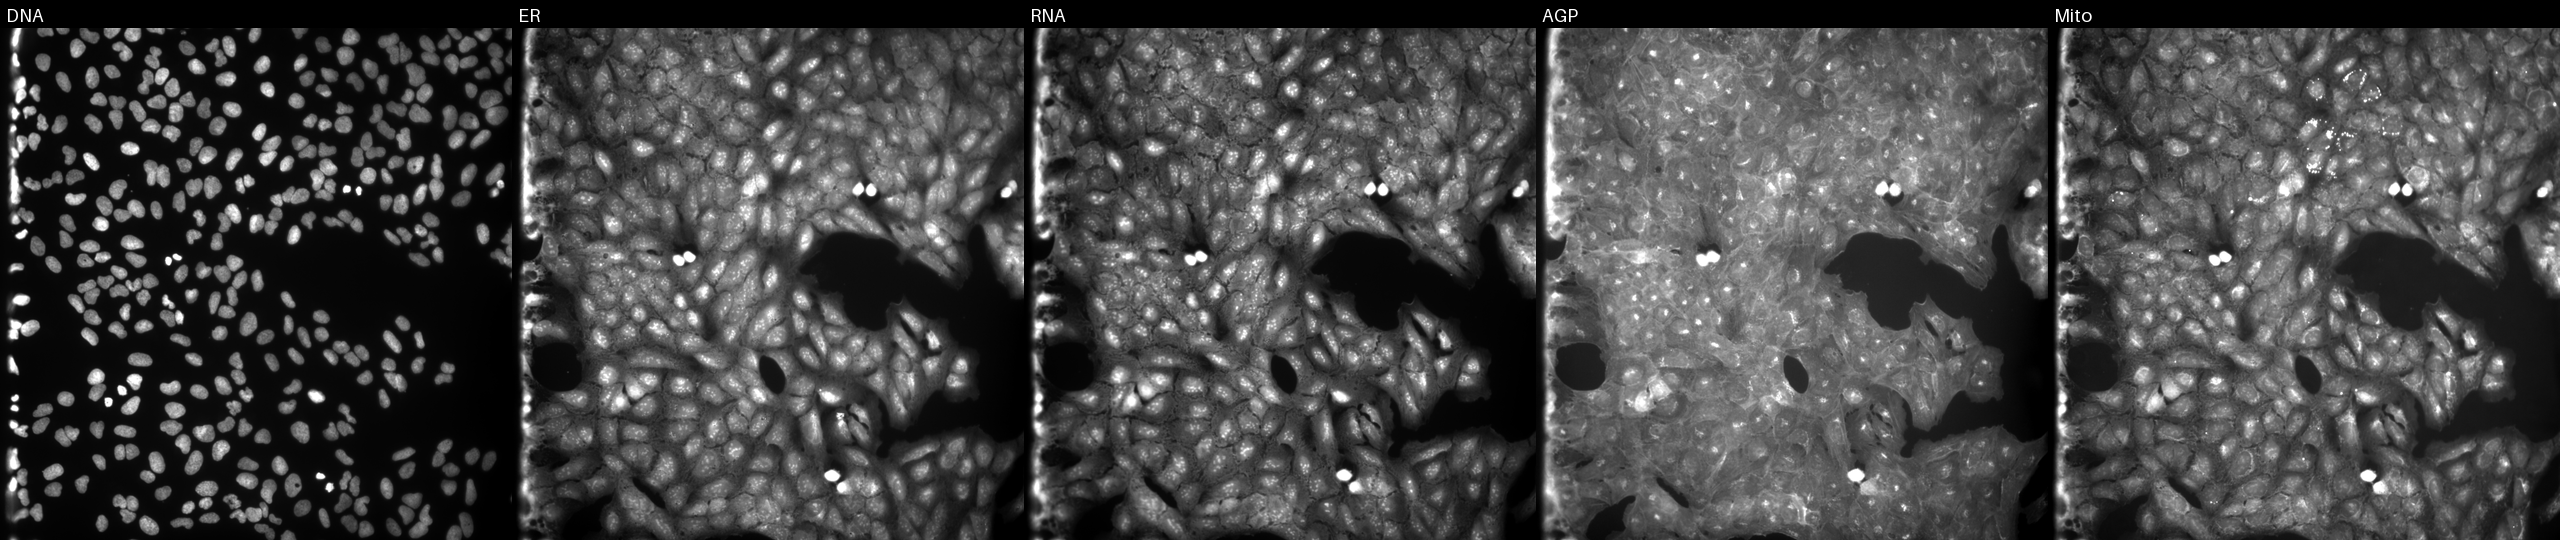
This image strip shows the five Cell Painting channels for a single field of U2OS cells perturbed with a small-molecule compound (JUMP id JCP2022_021167). Panels show, left to right, Hoechst 33342, concanavalin A, SYTO 14, phalloidin and WGA, MitoTracker.